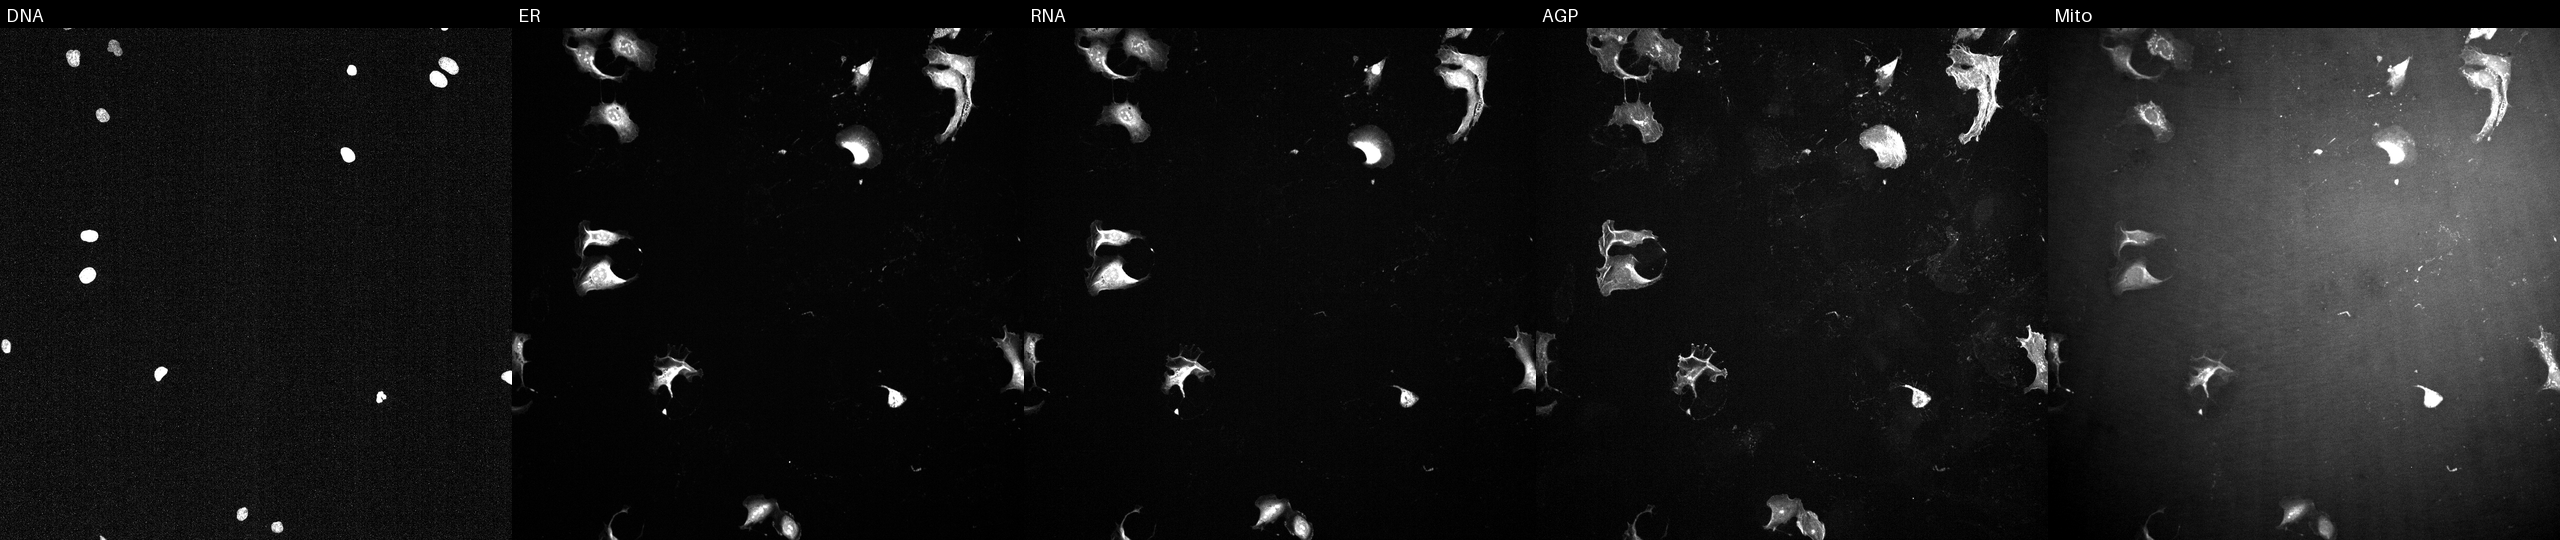
Five-channel Cell Painting image of U2OS cells perturbed with a small-molecule compound (InChIKey AJVXVYTVAAWZAP-UHFFFAOYSA-N) [SMILES: CC1(C)C(=O)N=C2c3ccccc3C(=O)C(=O)C21]. Channels (left→right): DNA, ER, RNA, AGP, and Mito.